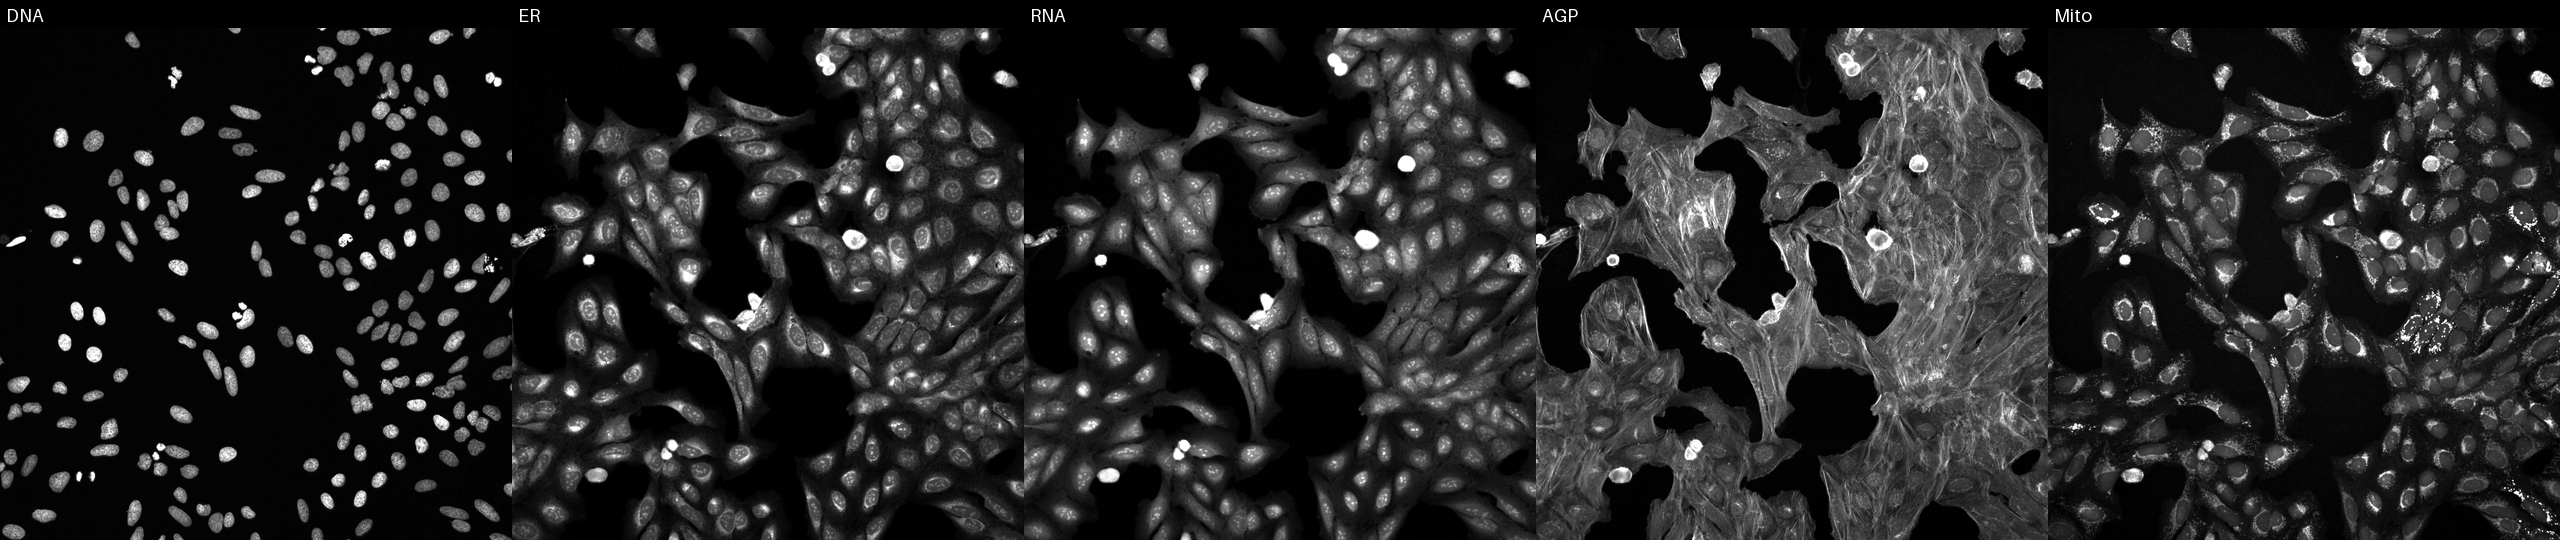
From left to right: DNA (nuclei); ER (endoplasmic reticulum); RNA (nucleoli and cytoplasmic RNA); AGP (actin cytoskeleton, Golgi, and plasma membrane); Mito (mitochondria). U2OS osteosarcoma cells treated with a small-molecule compound (InChIKey XEYBRNLFEZDVAW-UHFFFAOYSA-N) (JUMP id JCP2022_103217). Cell Painting assay, JUMP-CP dataset.